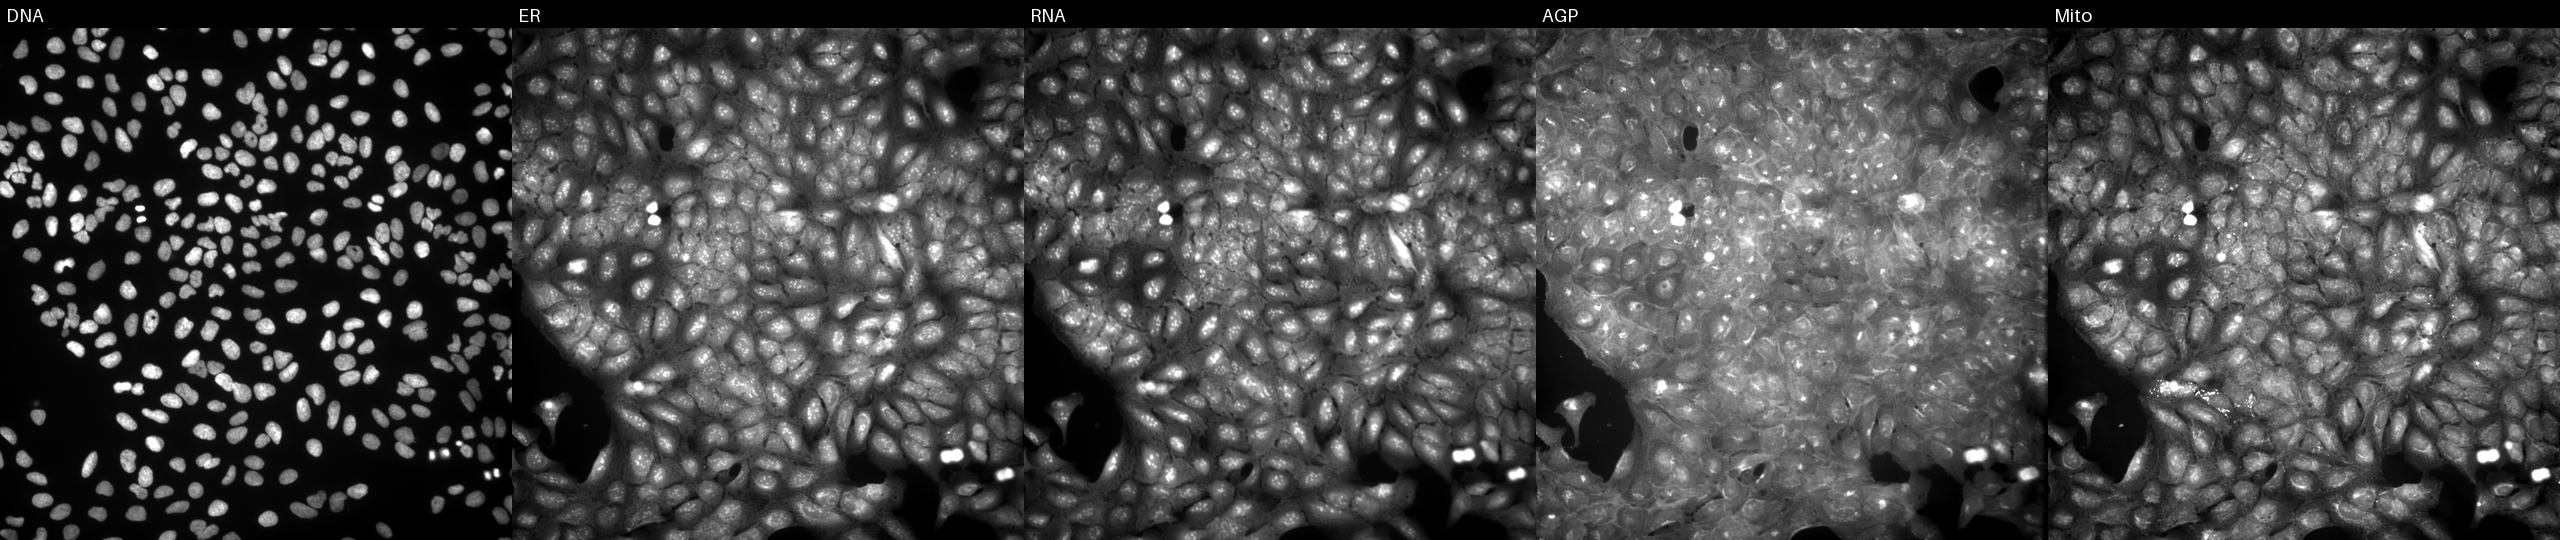
Five-channel Cell Painting image of U2OS cells exposed to a small-molecule compound [SMILES: O=C(Nc1ccc(S(=O)(=O)N=c2nccc[nH]2)cc1)c1ccccc1] (JUMP id JCP2022_000051). From left to right: DNA (nuclei); ER (endoplasmic reticulum); RNA (nucleoli and cytoplasmic RNA); AGP (actin cytoskeleton, Golgi, and plasma membrane); Mito (mitochondria).